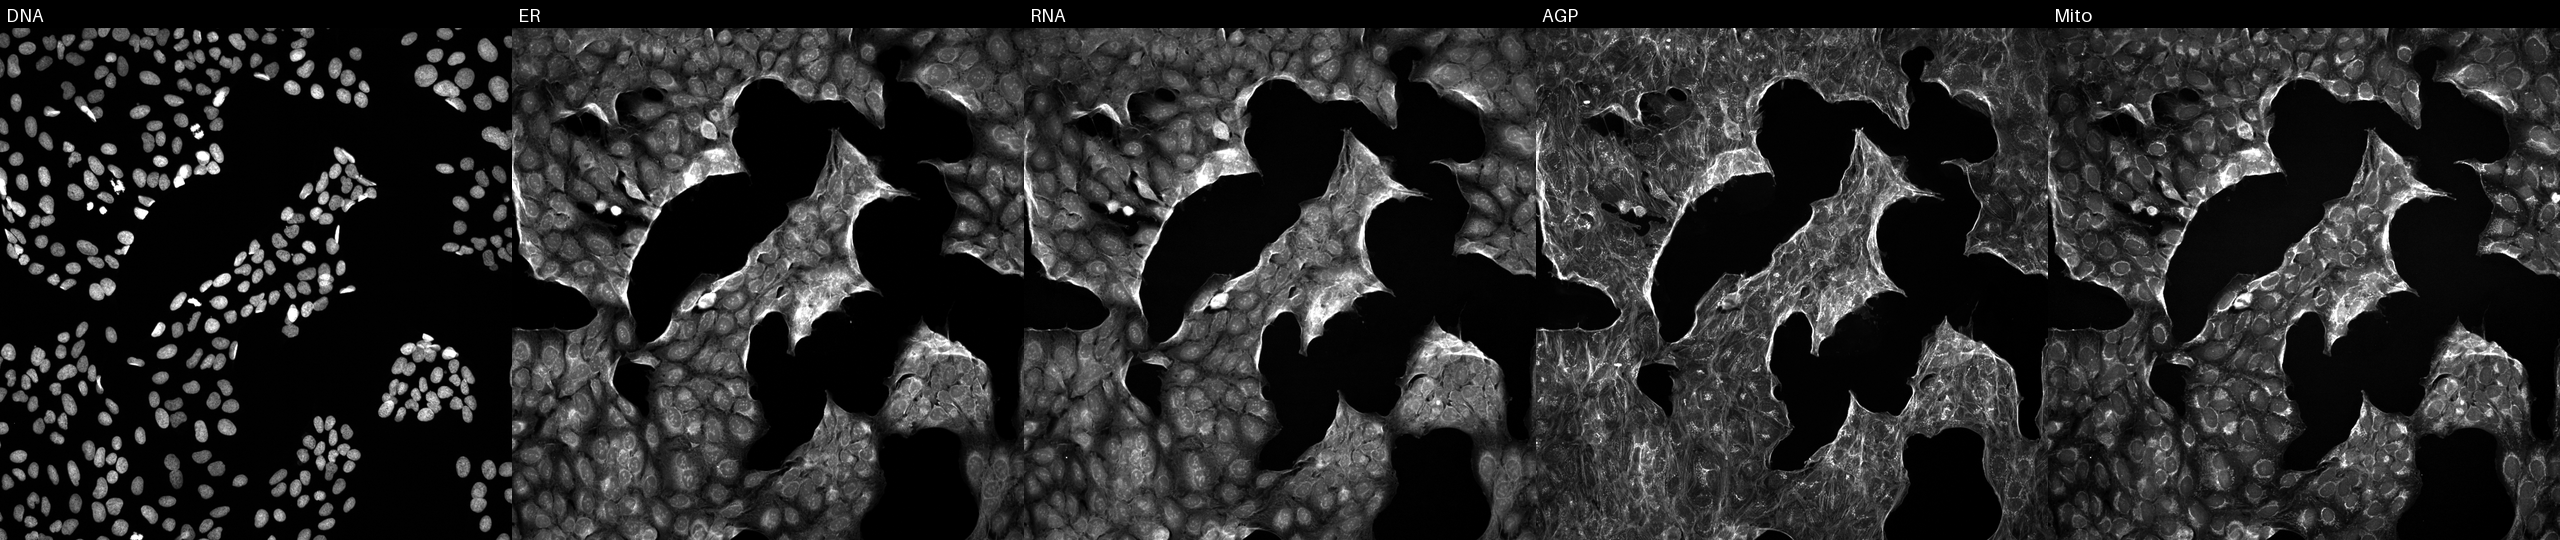
From left to right: DNA, ER, RNA, AGP, and Mito. U2OS osteosarcoma cells treated with LY2109761 (positive-control compound) (JUMP id JCP2022_035095). Cell Painting assay, JUMP-CP dataset. Source 5, plate ACPJUM012, well O09.